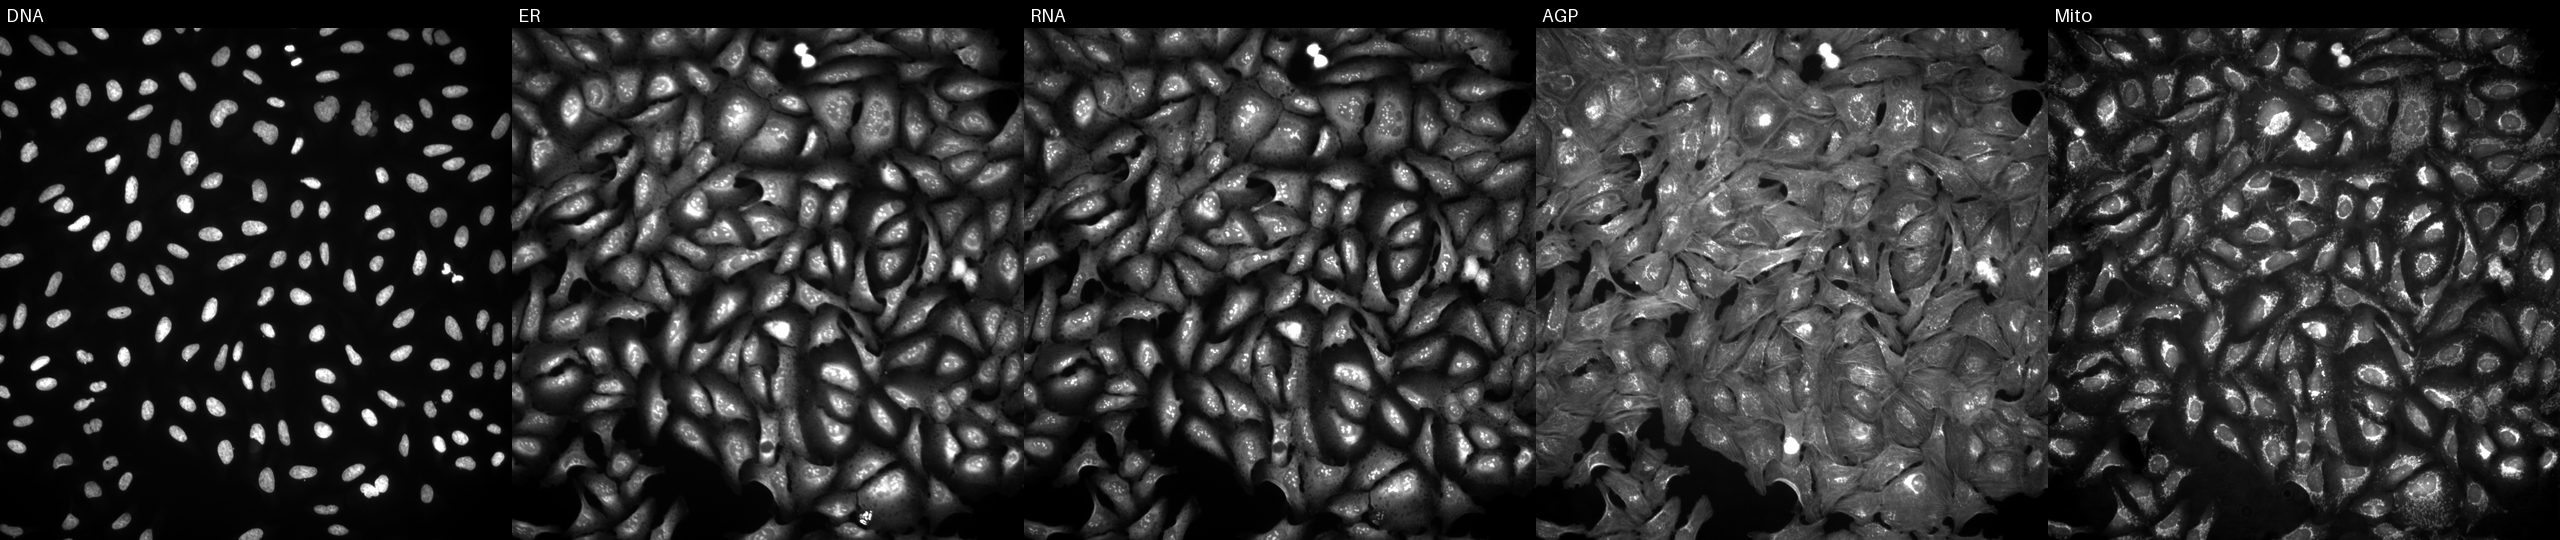
High-content fluorescence microscopy (Cell Painting). Cell line: U2OS. Perturbation: overexpressing KDELR2 via ORF transduction. The five panels, left to right, show DNA (nuclei); ER (endoplasmic reticulum); RNA (nucleoli and cytoplasmic RNA); AGP (actin cytoskeleton, Golgi, and plasma membrane); Mito (mitochondria). Source 4, plate BR00124784, well A08.